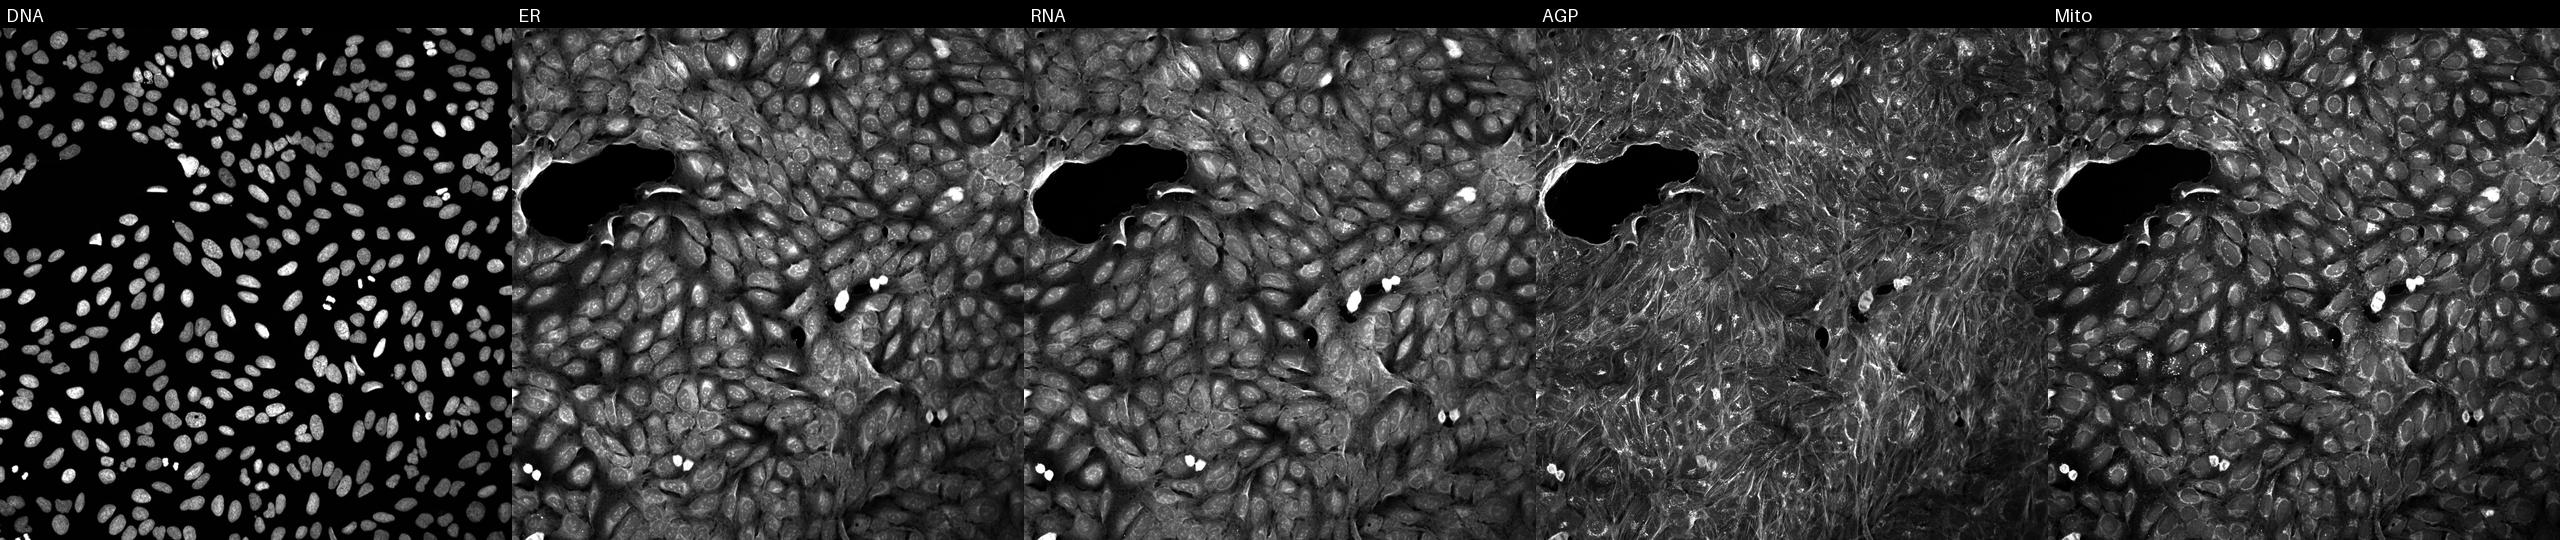
From left to right: DNA (nuclei); ER (endoplasmic reticulum); RNA (nucleoli and cytoplasmic RNA); AGP (actin cytoskeleton, Golgi, and plasma membrane); Mito (mitochondria). U2OS osteosarcoma cells treated with dexamethasone (positive-control compound). Cell Painting assay, JUMP-CP dataset. Source 5, plate APTJUM106, well O24.